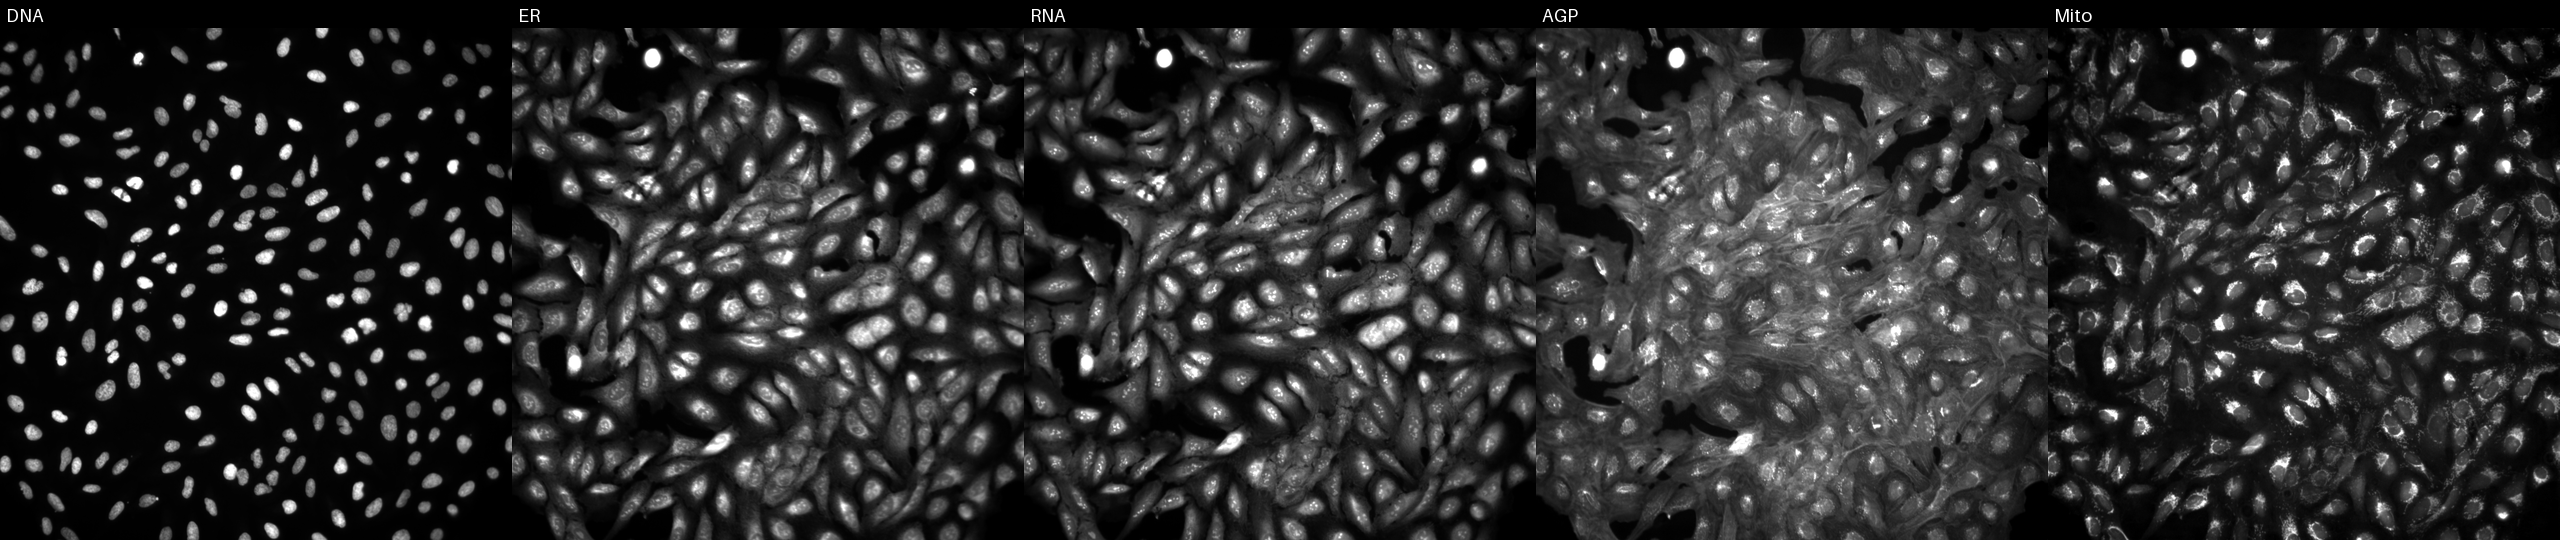
This image strip shows the five Cell Painting channels for a single field of U2OS cells untreated (empty-well control) (JUMP id JCP2022_999999). Panels show, left to right, Hoechst 33342, concanavalin A, SYTO 14, phalloidin and WGA, MitoTracker.